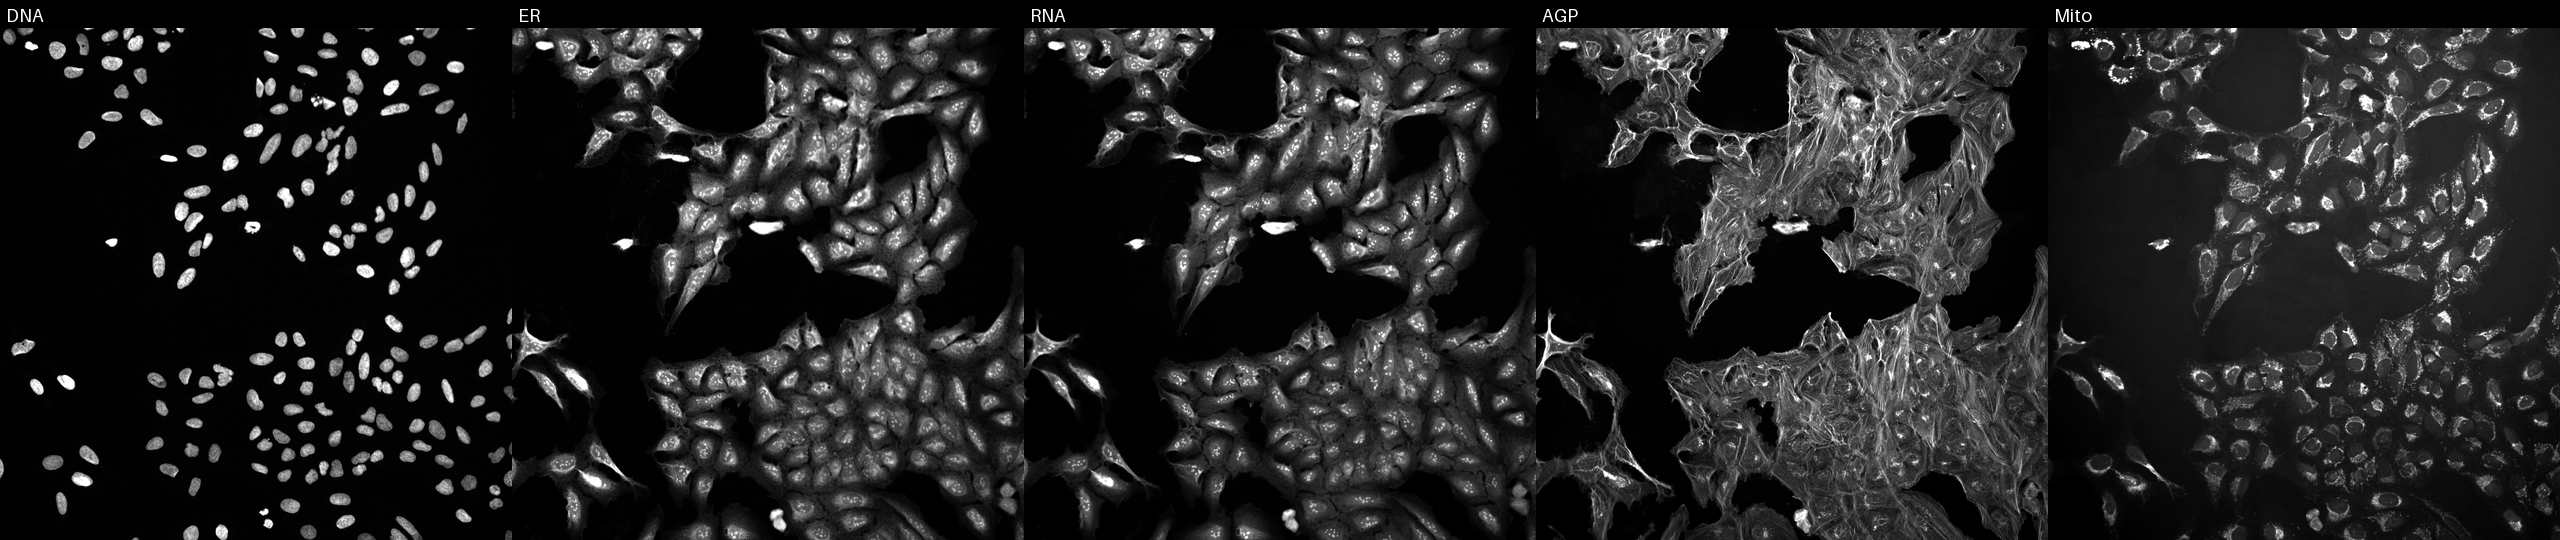
This image strip shows the five Cell Painting channels for a single field of U2OS cells exposed to a small-molecule compound (JUMP id JCP2022_049224). Channels (left→right): DNA, ER, RNA, AGP, and Mito. Source 10, plate Dest210726-160150, well I12.